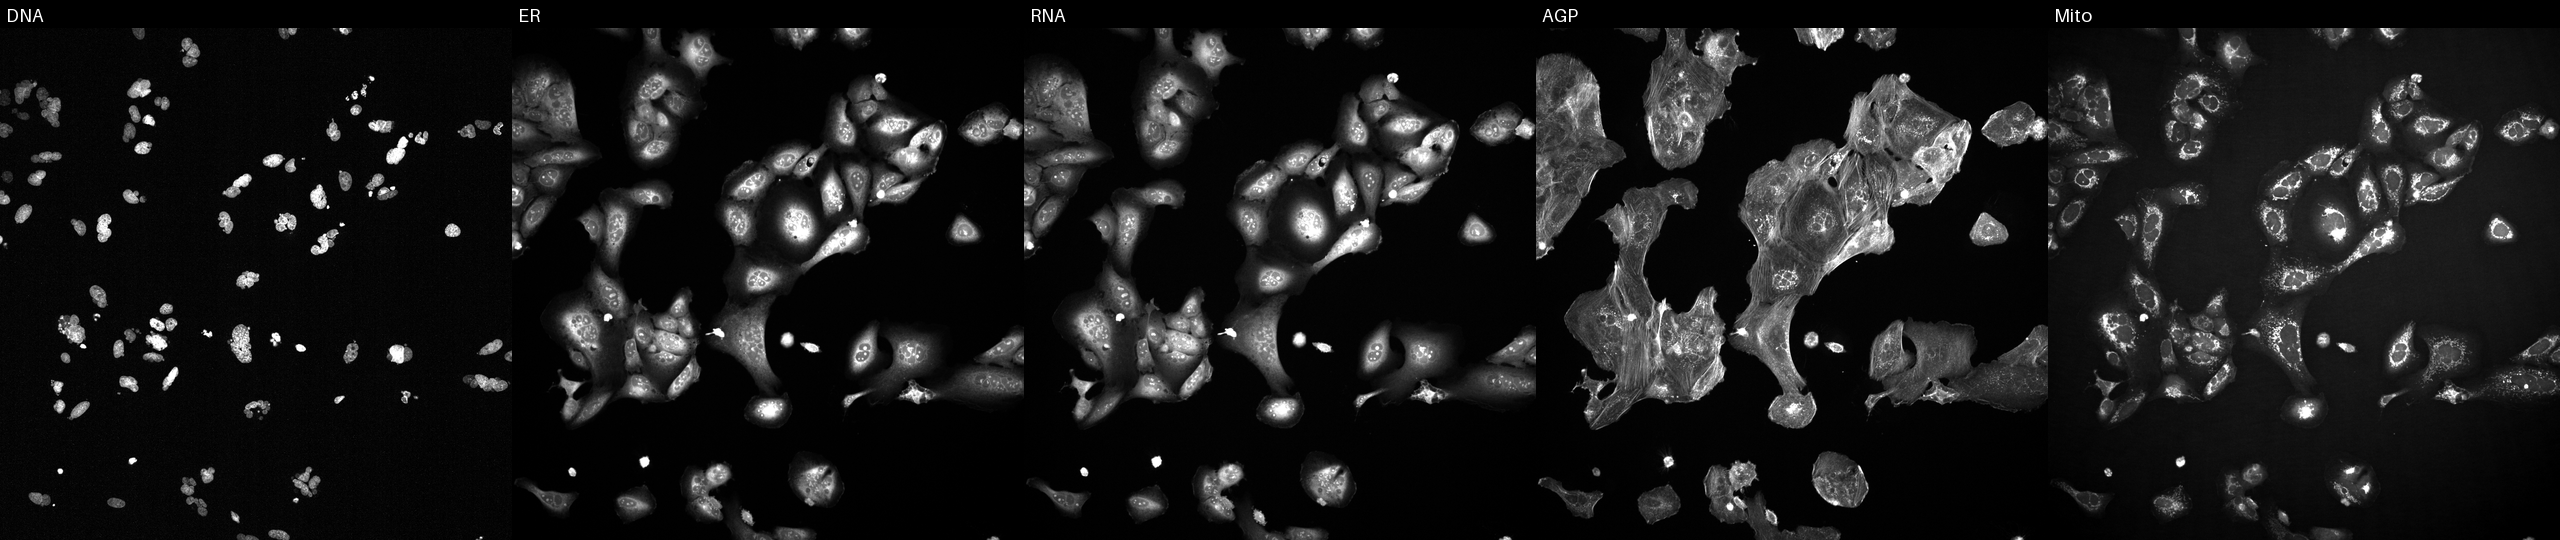
JUMP Cell Painting — TARGET2 plate. U2OS cells treated with a small-molecule compound (InChIKey XXRCUYVCPSWGCC-UHFFFAOYSA-N) (JUMP id JCP2022_106722). Panels show, left to right, DNA (nuclei); ER (endoplasmic reticulum); RNA (nucleoli and cytoplasmic RNA); AGP (actin cytoskeleton, Golgi, and plasma membrane); Mito (mitochondria).